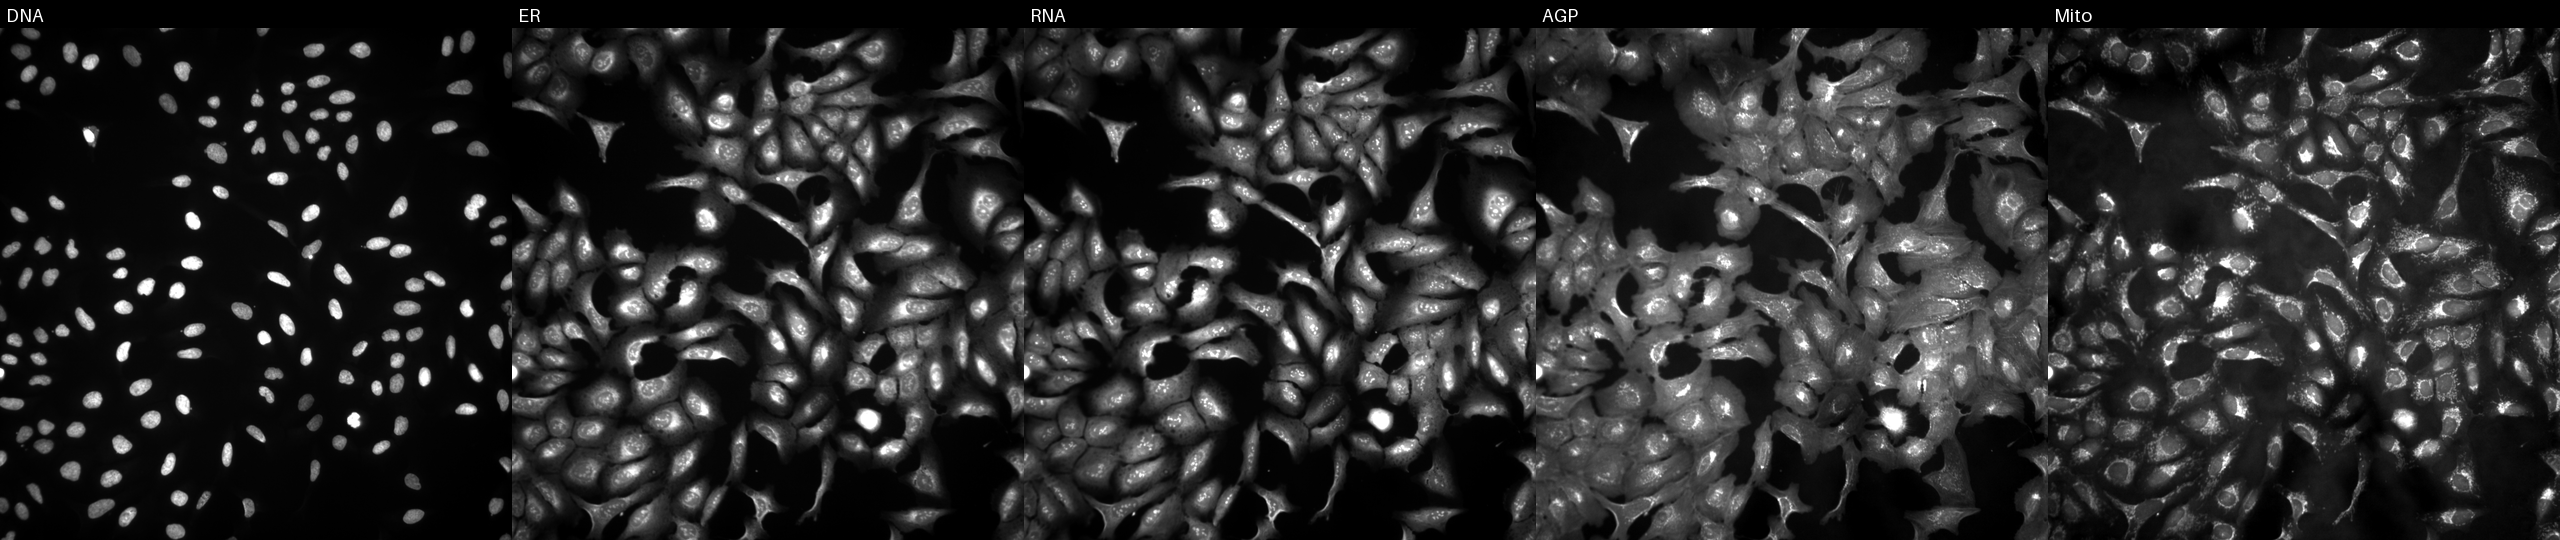
U2OS cells, Cell Painting assay, expressing eGFP (ORF positive control) (JUMP id JCP2022_915132). From left to right: DNA, ER, RNA, AGP, and Mito. Each panel is percentile-stretched 16-bit fluorescence. Source 4, plate BR00121543, well P19.